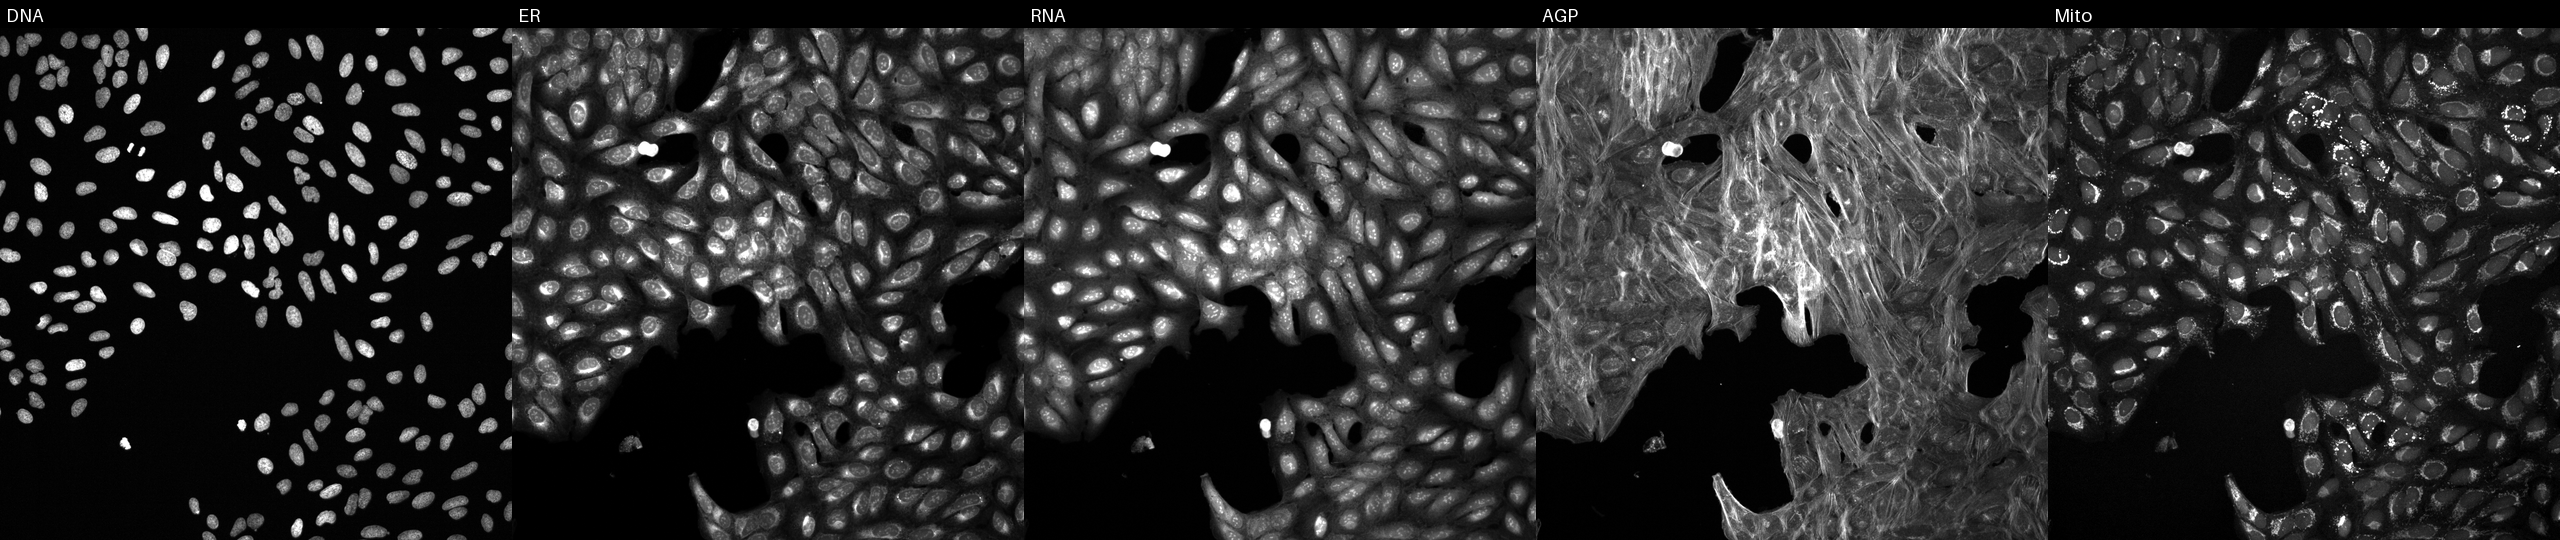
This image strip shows the five Cell Painting channels for a single field of U2OS cells exposed to a small-molecule compound (InChIKey LPGBXHWIQNZEJB-UHFFFAOYSA-N). Channels (left→right): DNA (nuclei); ER (endoplasmic reticulum); RNA (nucleoli and cytoplasmic RNA); AGP (actin cytoskeleton, Golgi, and plasma membrane); Mito (mitochondria). Source 6, plate 110000293081, well J21.